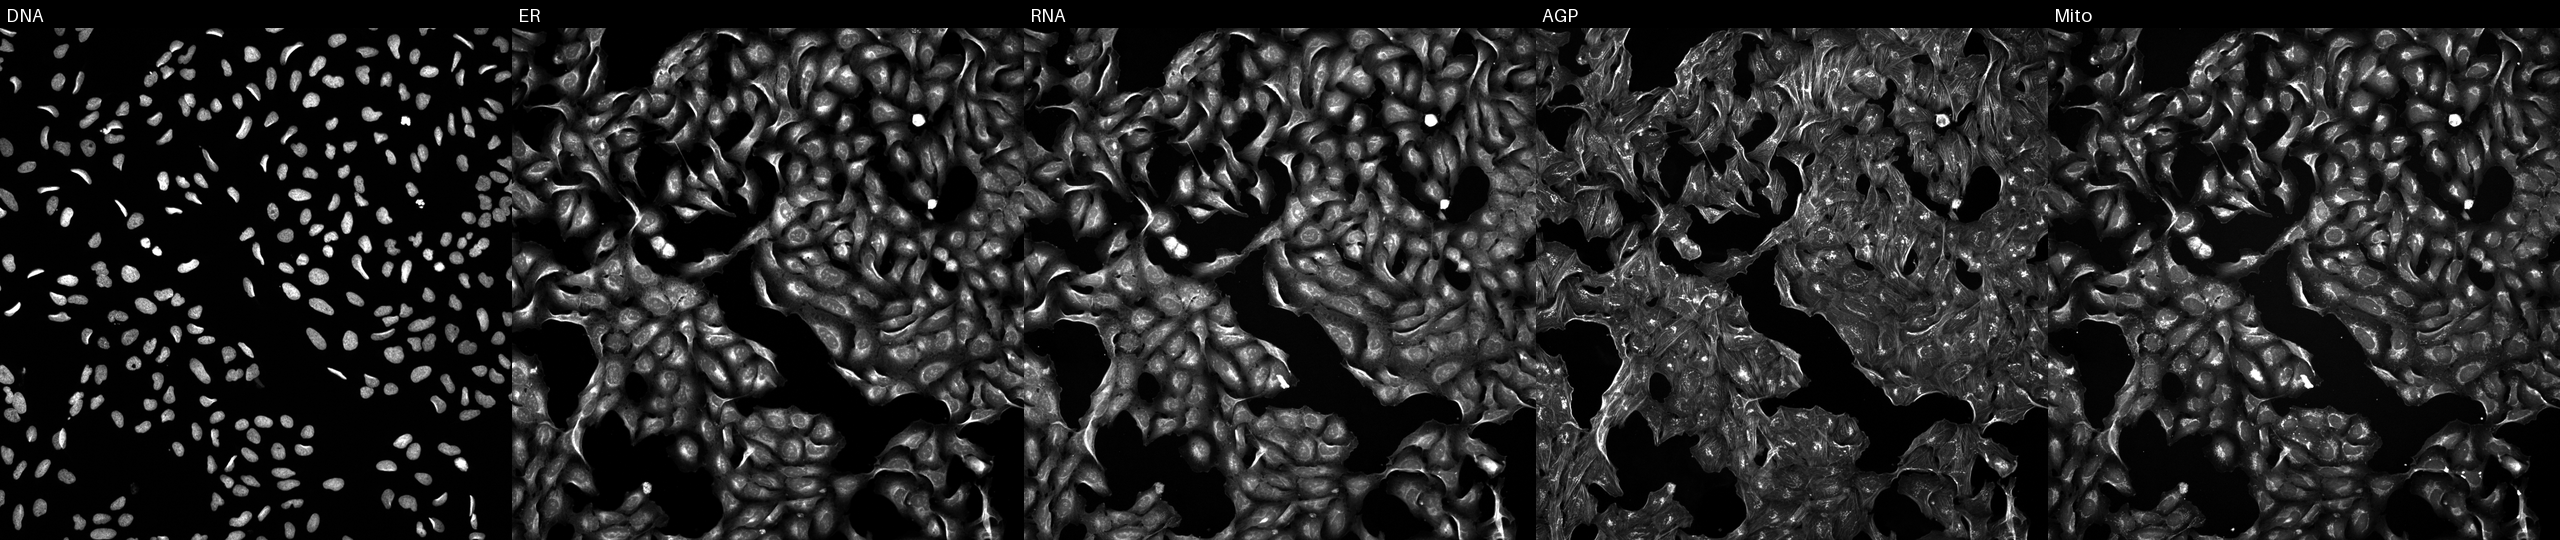
JUMP Cell Painting — COMPOUND plate. U2OS cells treated with NVS-PAK1-1 (positive-control compound) (JUMP id JCP2022_064022). Panels show, left to right, DNA (nuclei); ER (endoplasmic reticulum); RNA (nucleoli and cytoplasmic RNA); AGP (actin cytoskeleton, Golgi, and plasma membrane); Mito (mitochondria). Source 5, plate APTJUM106, well J24.